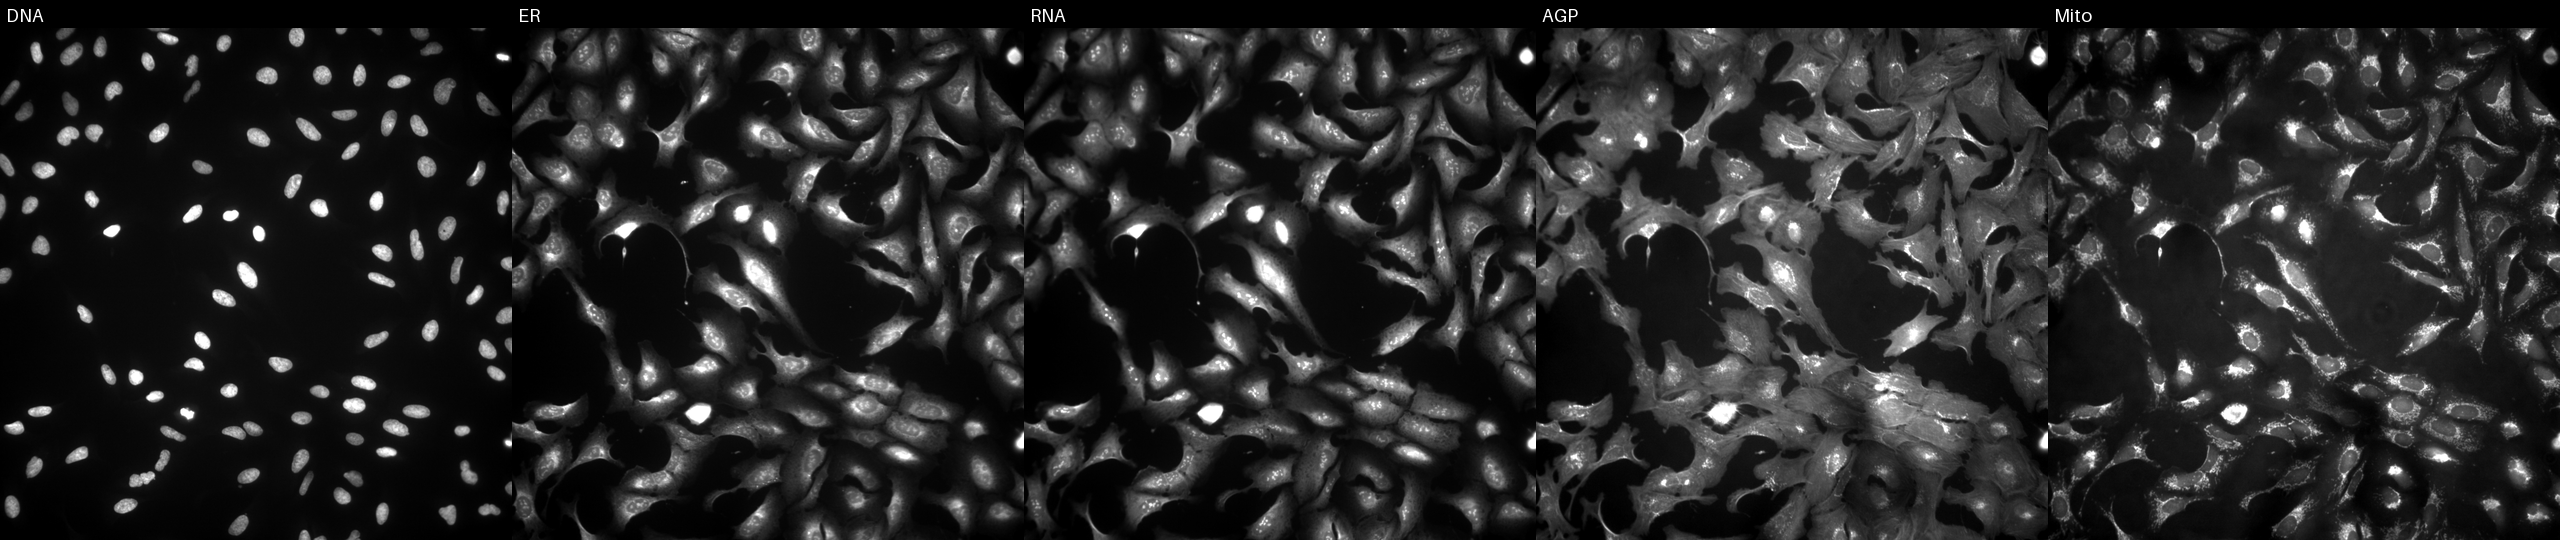
High-content fluorescence microscopy (Cell Painting). Cell line: U2OS. Perturbation: overexpressing DEPTOR via ORF transduction (JUMP id JCP2022_914940). Channels (left→right): DNA (nuclei); ER (endoplasmic reticulum); RNA (nucleoli and cytoplasmic RNA); AGP (actin cytoskeleton, Golgi, and plasma membrane); Mito (mitochondria).